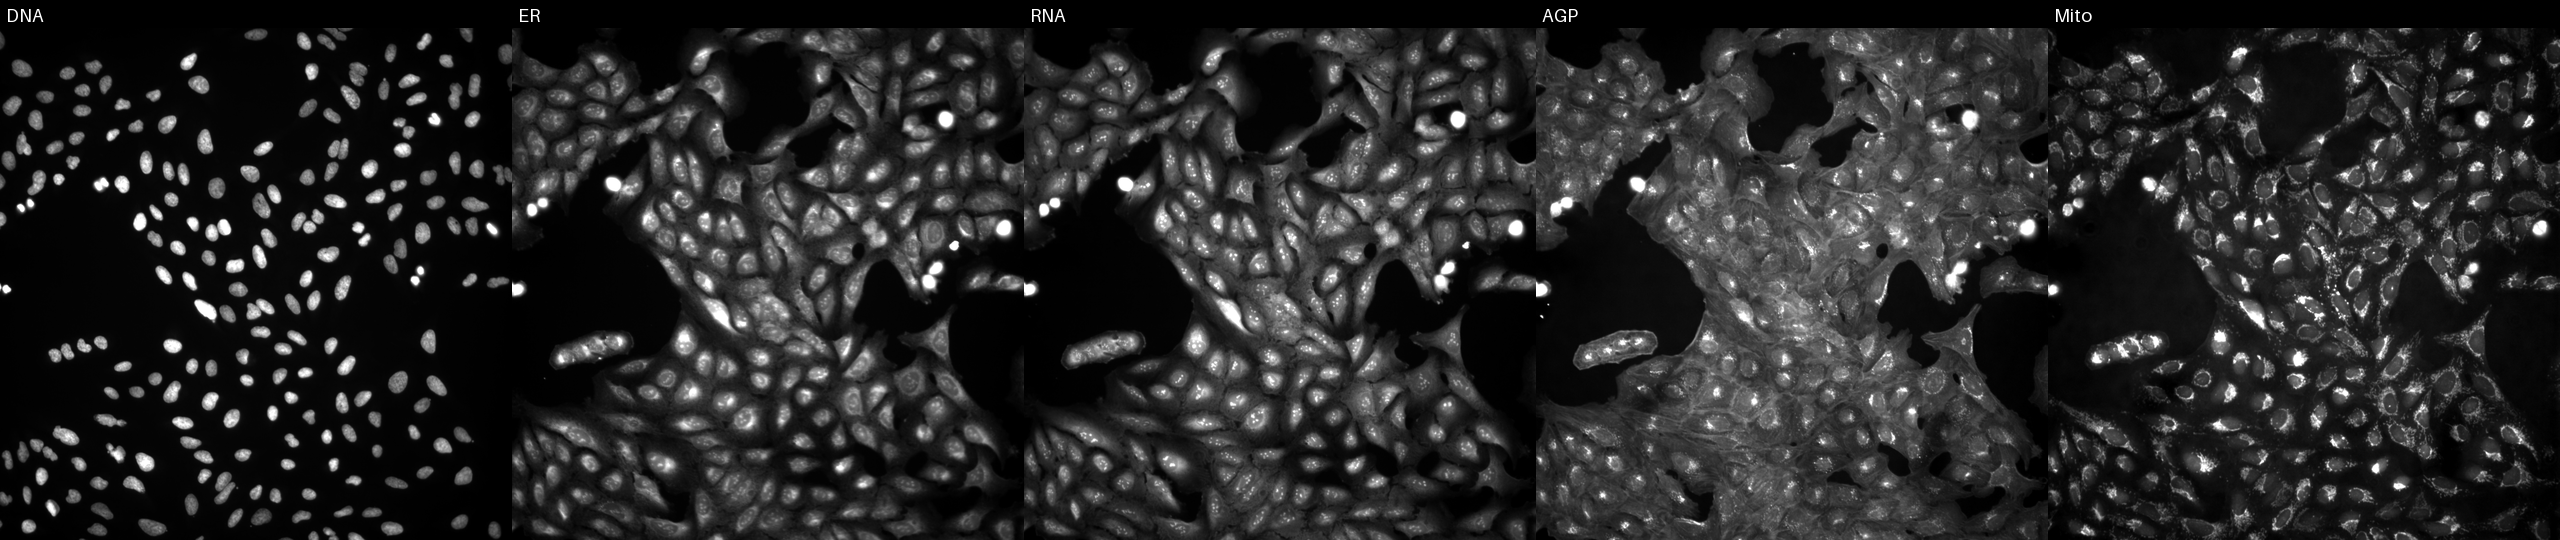
High-content fluorescence microscopy (Cell Painting). Cell line: U2OS. Perturbation: untreated (empty-well control). From left to right: Hoechst 33342, concanavalin A, SYTO 14, phalloidin and WGA, MitoTracker. Source 4, plate BR00123946, well N24.